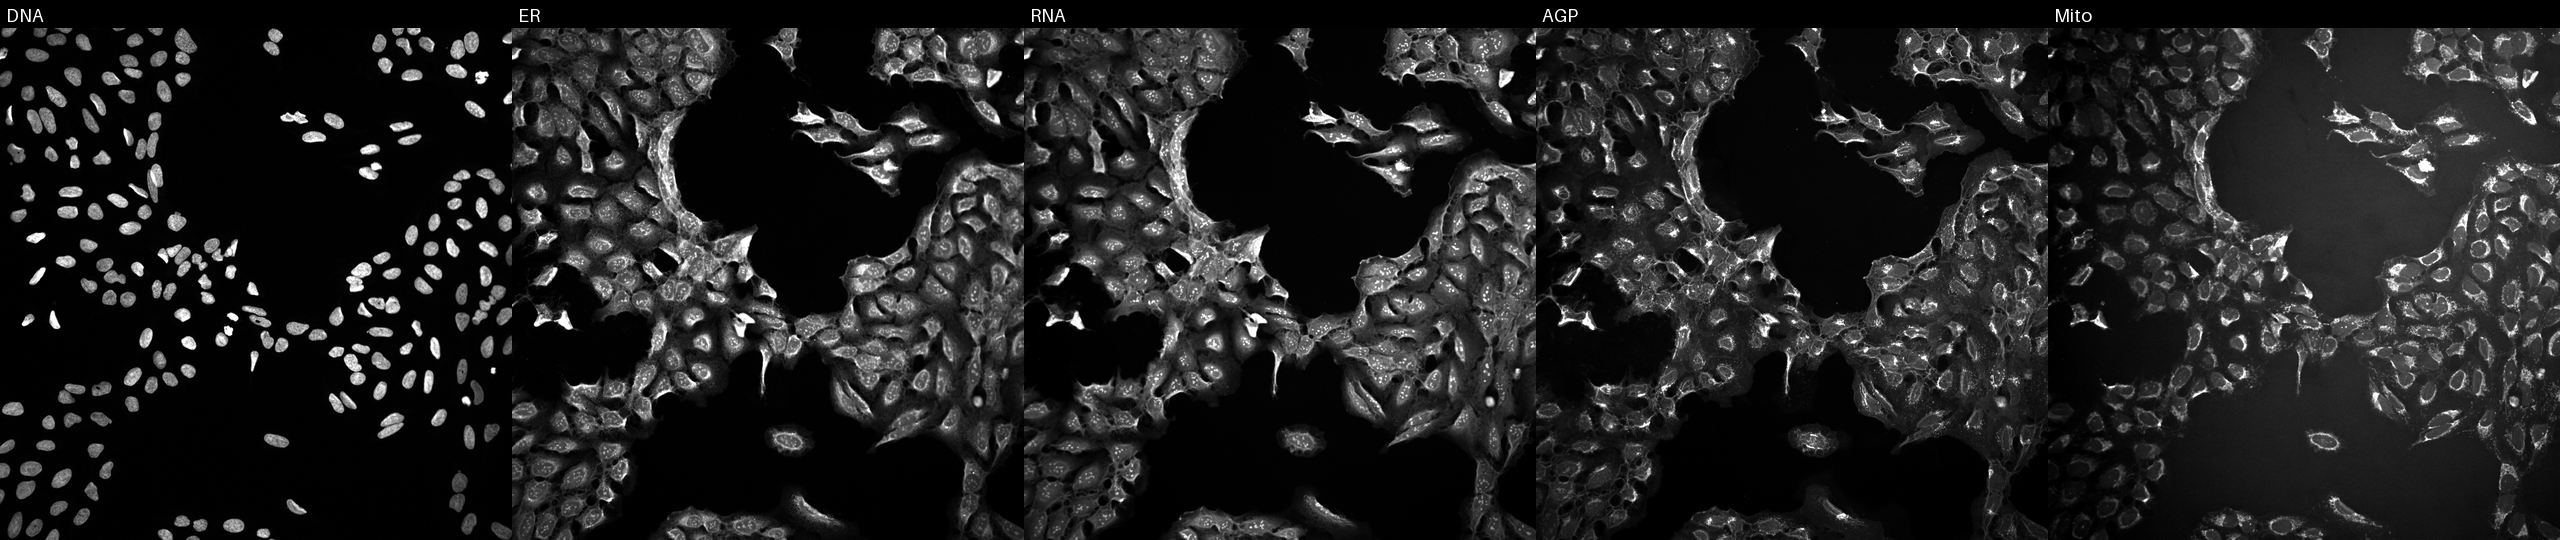
Five-channel Cell Painting image of U2OS cells treated with a small-molecule compound (InChIKey IKENVDNFQMCRTR-UHFFFAOYSA-N). Panels show, left to right, DNA (nuclei); ER (endoplasmic reticulum); RNA (nucleoli and cytoplasmic RNA); AGP (actin cytoskeleton, Golgi, and plasma membrane); Mito (mitochondria). Source 10, plate Dest210803-153958, well N17.